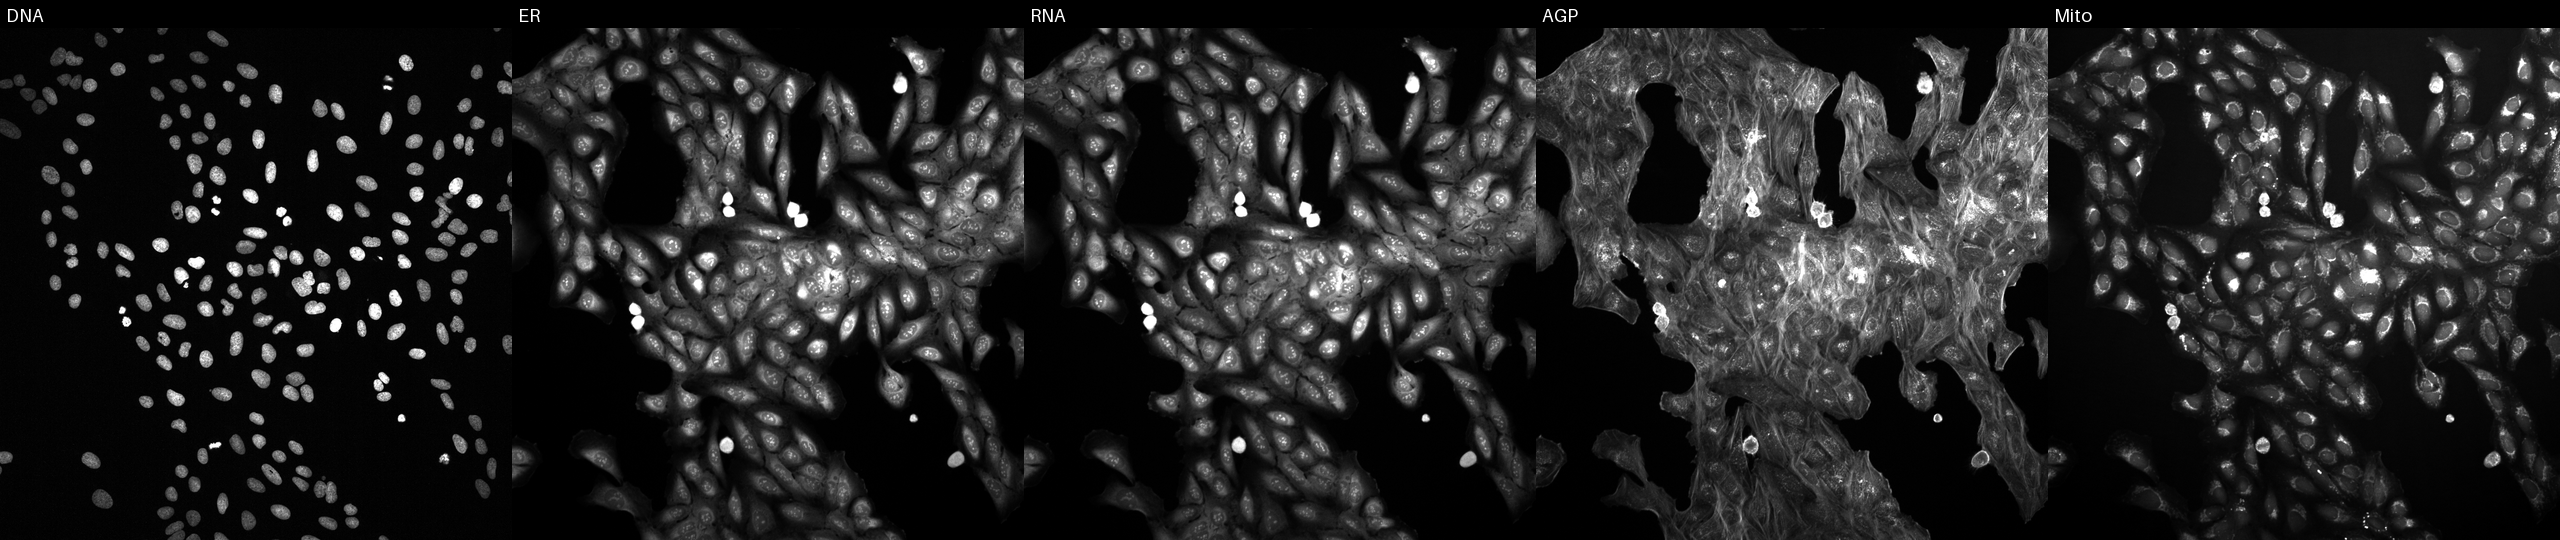
JUMP Cell Painting — TARGET2 plate. U2OS cells treated with a small-molecule compound (JUMP id JCP2022_063174). The five panels, left to right, show DNA (nuclei); ER (endoplasmic reticulum); RNA (nucleoli and cytoplasmic RNA); AGP (actin cytoskeleton, Golgi, and plasma membrane); Mito (mitochondria).